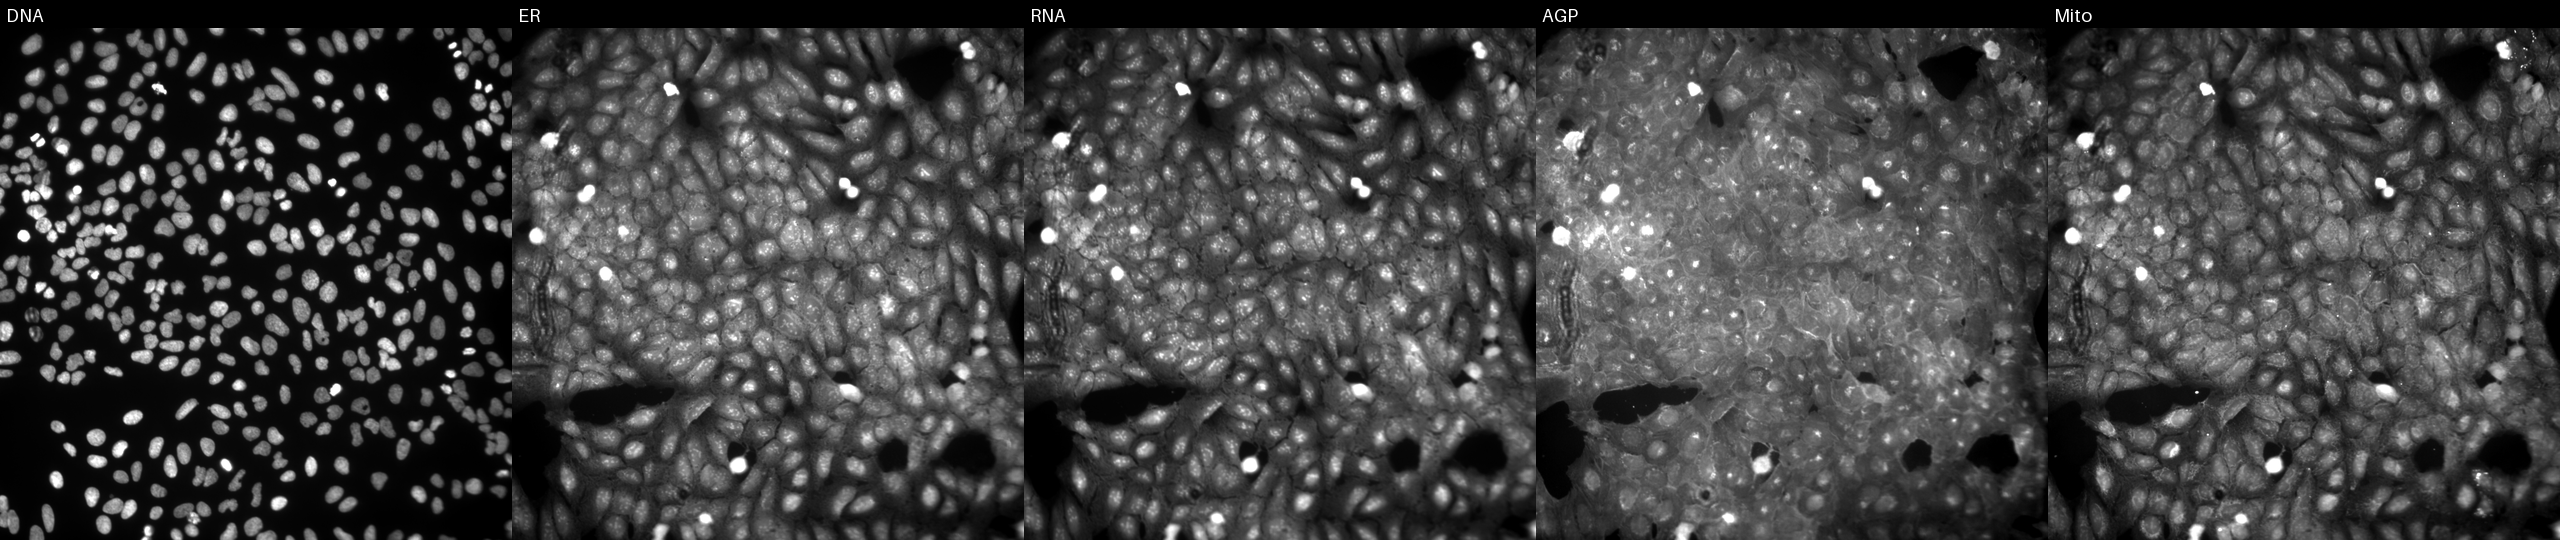
This image strip shows the five Cell Painting channels for a single field of U2OS cells treated with a small-molecule compound (InChIKey UTKWGIMCGGXPMY-UHFFFAOYSA-N) [SMILES: CCOC(=O)CSc1nc2ccc(N)cc2s1]. From left to right: Hoechst 33342, concanavalin A, SYTO 14, phalloidin and WGA, MitoTracker.